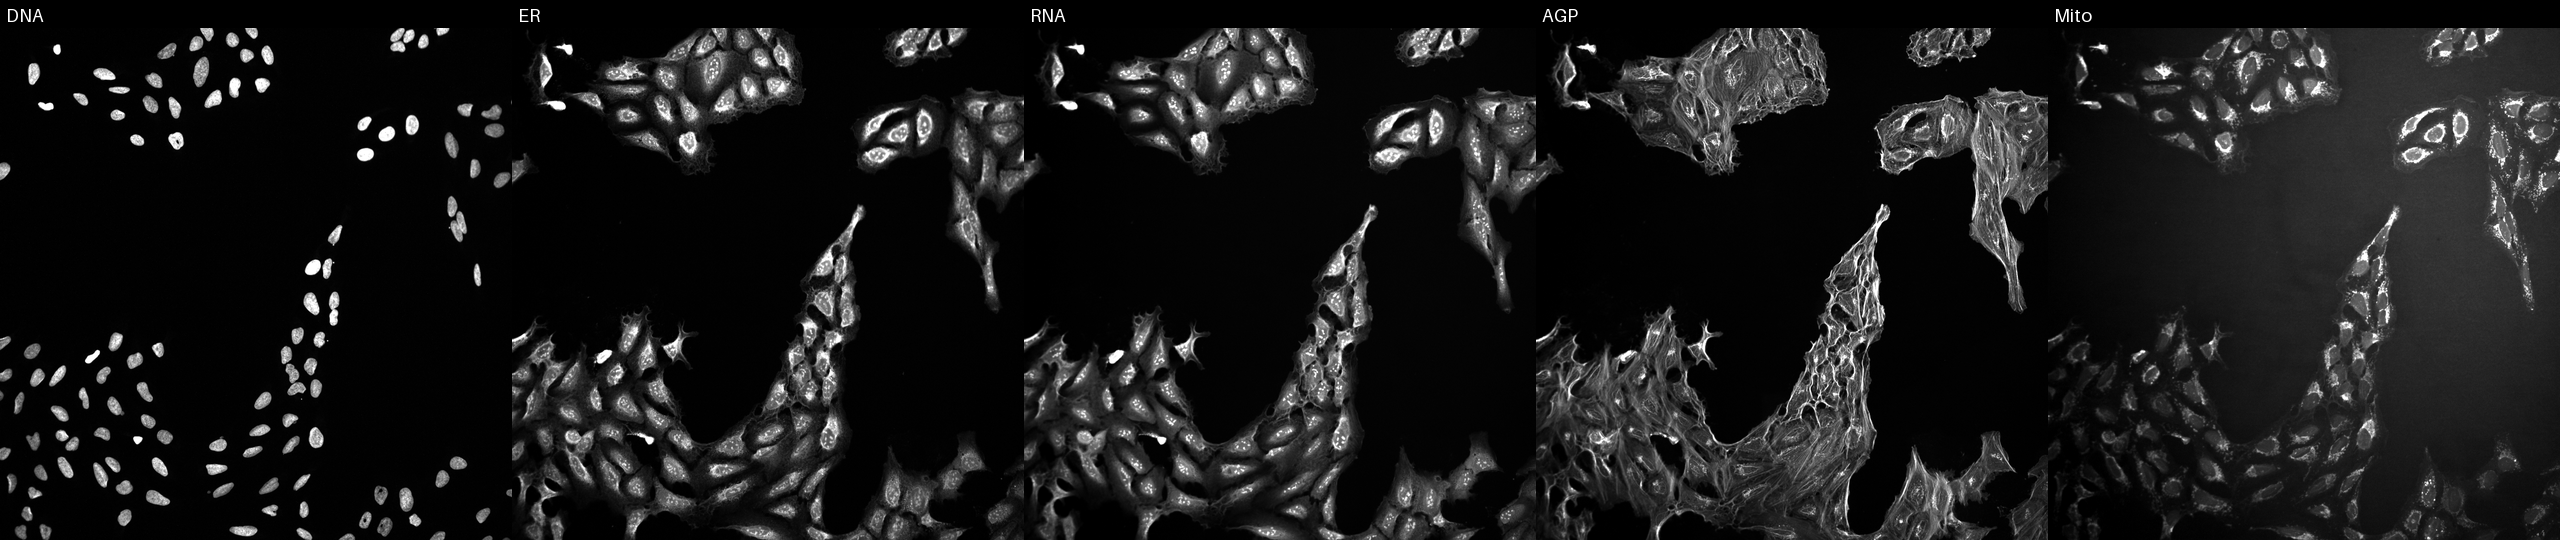
Five-channel Cell Painting image of U2OS cells exposed to DMSO alone as a negative control (JUMP id JCP2022_033924). Panels show, left to right, DNA (nuclei); ER (endoplasmic reticulum); RNA (nucleoli and cytoplasmic RNA); AGP (actin cytoskeleton, Golgi, and plasma membrane); Mito (mitochondria).